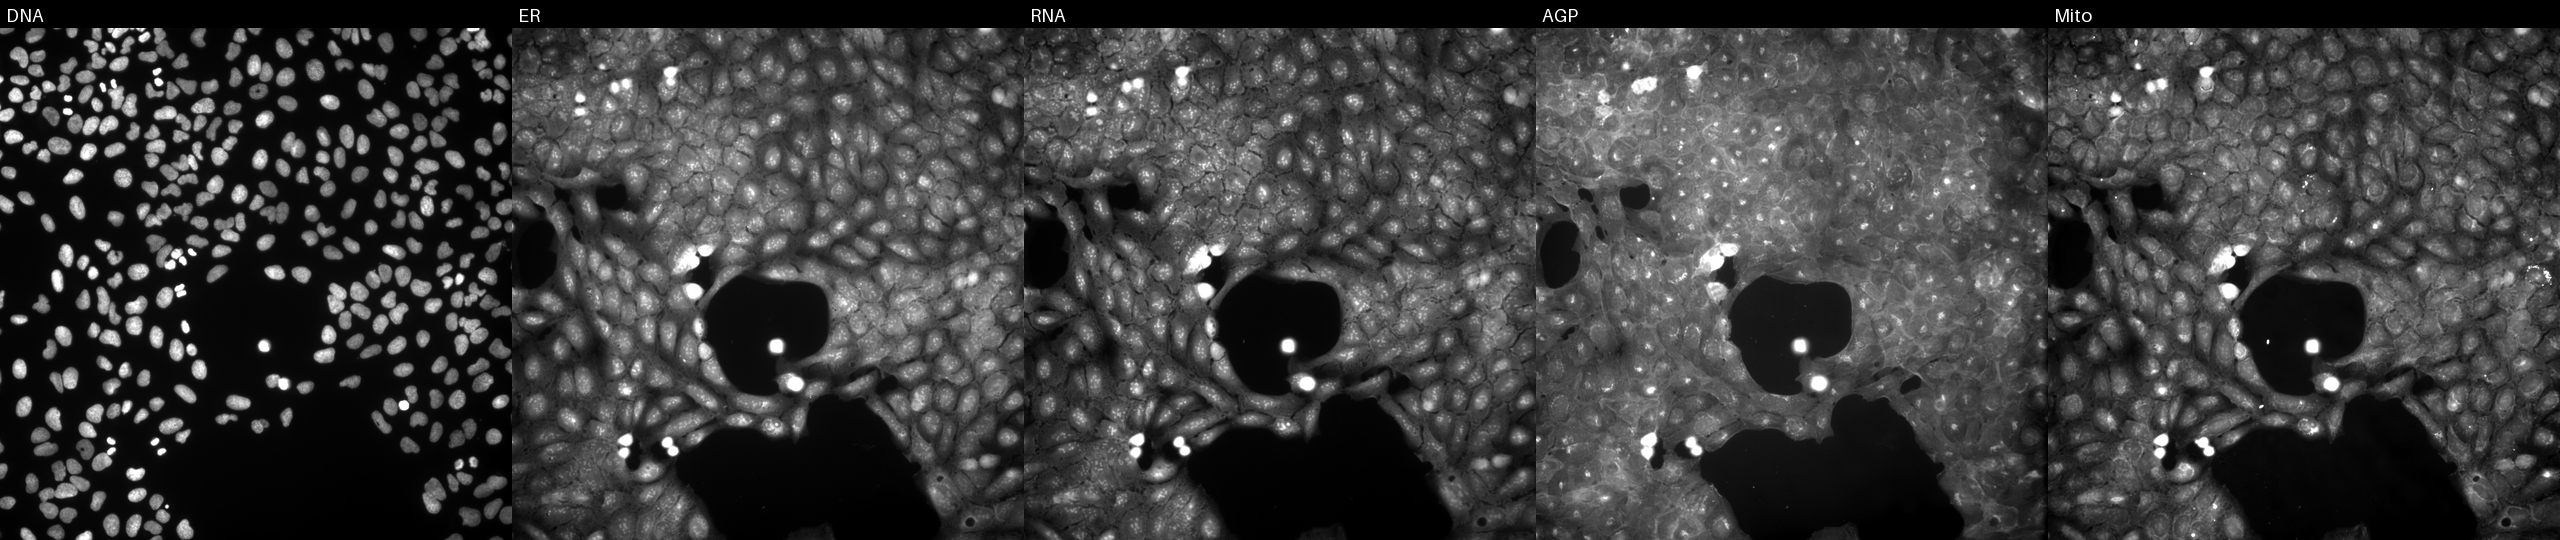
From left to right: DNA, ER, RNA, AGP, and Mito. U2OS osteosarcoma cells treated with DMSO vehicle only (negative control) (JUMP id JCP2022_033924). Cell Painting assay, JUMP-CP dataset. Source 9, plate GR00003381, well K26.